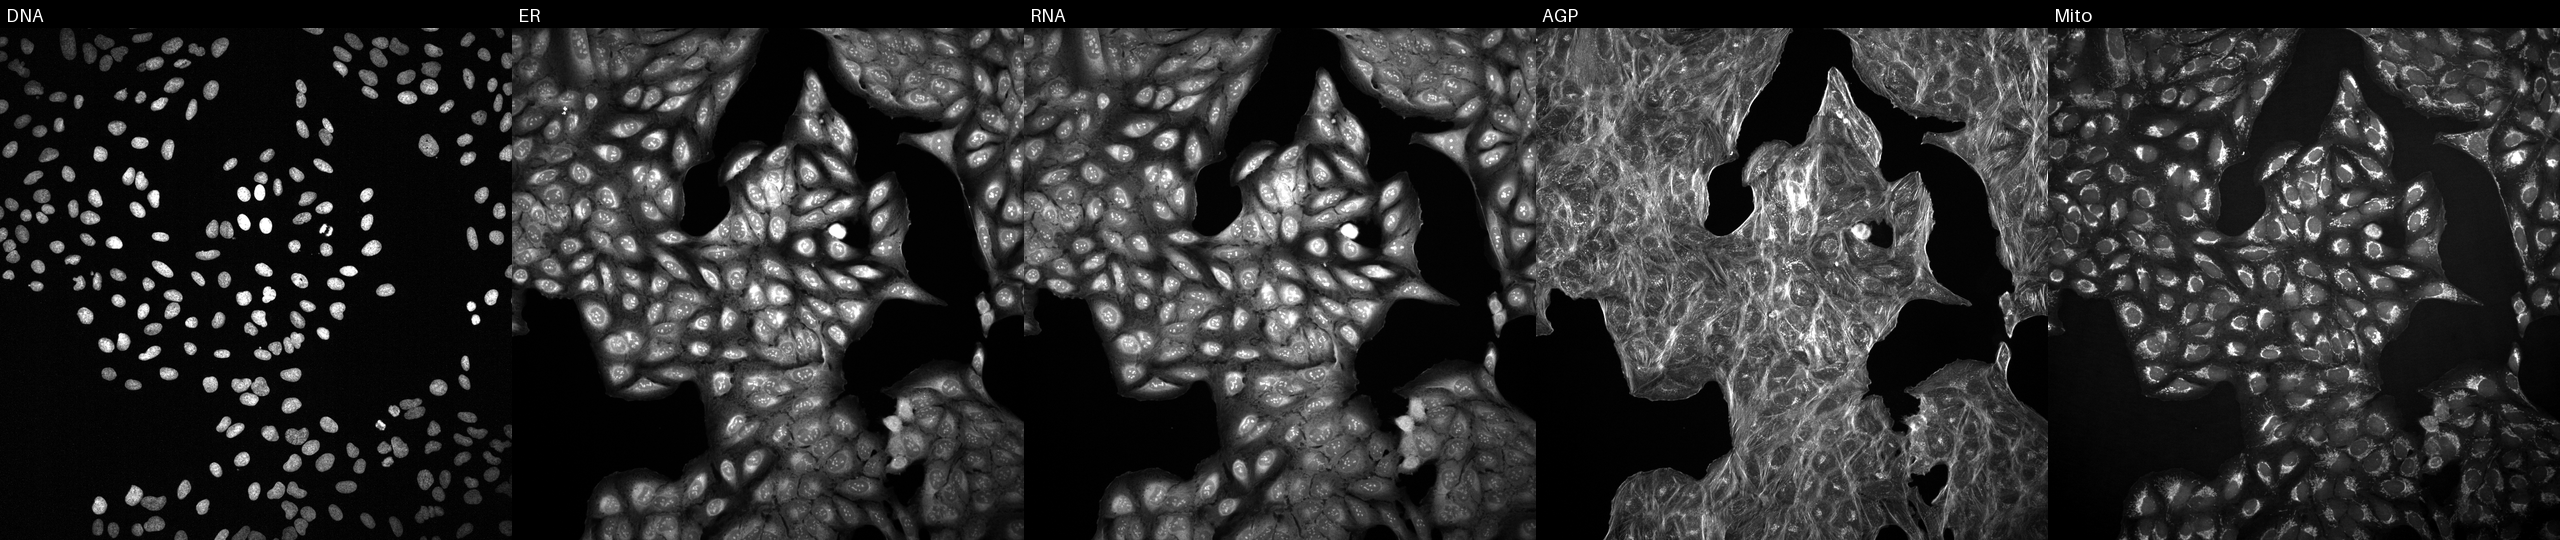
Five-channel Cell Painting image of U2OS cells with an unidentified perturbation (not annotated in JUMP metadata). Channels (left→right): Hoechst 33342, concanavalin A, SYTO 14, phalloidin and WGA, MitoTracker. Source 2, plate 1053601756, well P17.